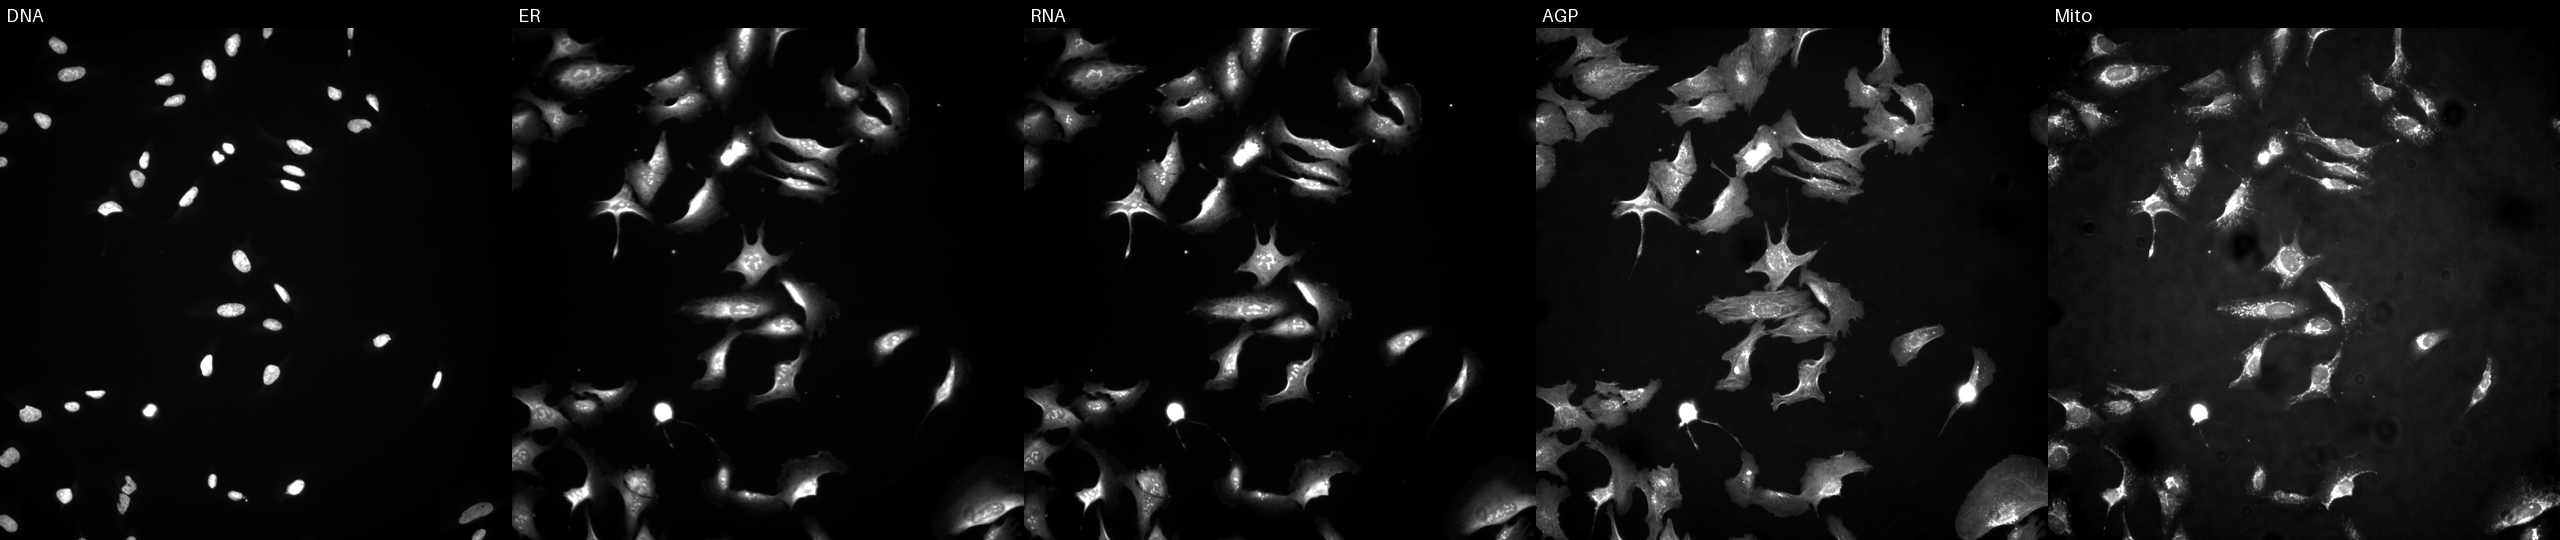
Five-channel Cell Painting image of U2OS cells overexpressing METTL6 via ORF transduction. Channels (left→right): DNA (nuclei); ER (endoplasmic reticulum); RNA (nucleoli and cytoplasmic RNA); AGP (actin cytoskeleton, Golgi, and plasma membrane); Mito (mitochondria).